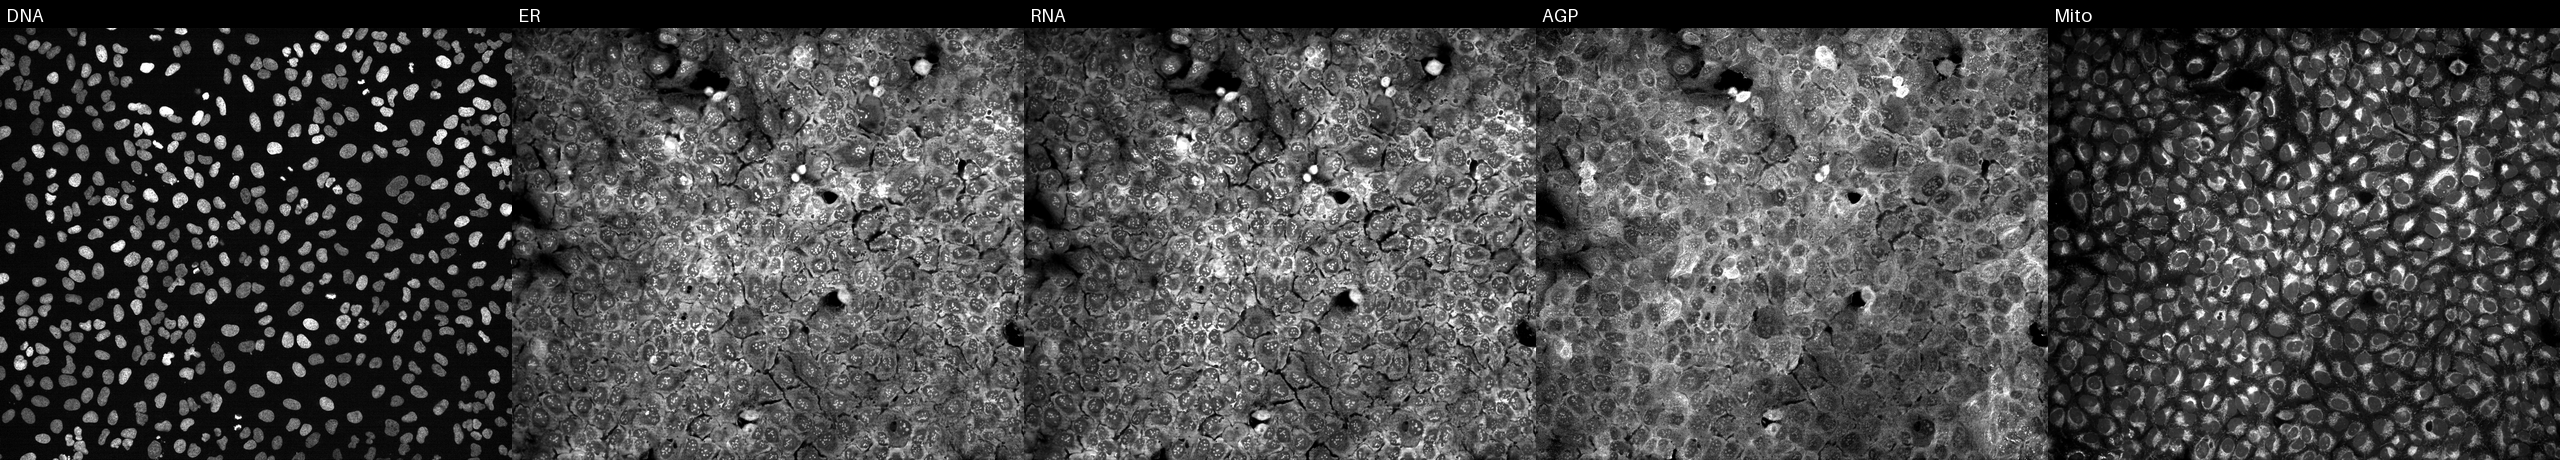
This image strip shows the five Cell Painting channels for a single field of U2OS cells CRISPR-edited to disrupt ALDH5A1 (JUMP id JCP2022_800394). From left to right: Hoechst 33342, concanavalin A, SYTO 14, phalloidin and WGA, MitoTracker. Source 13, plate CP-CC9-R3-02, well M11.